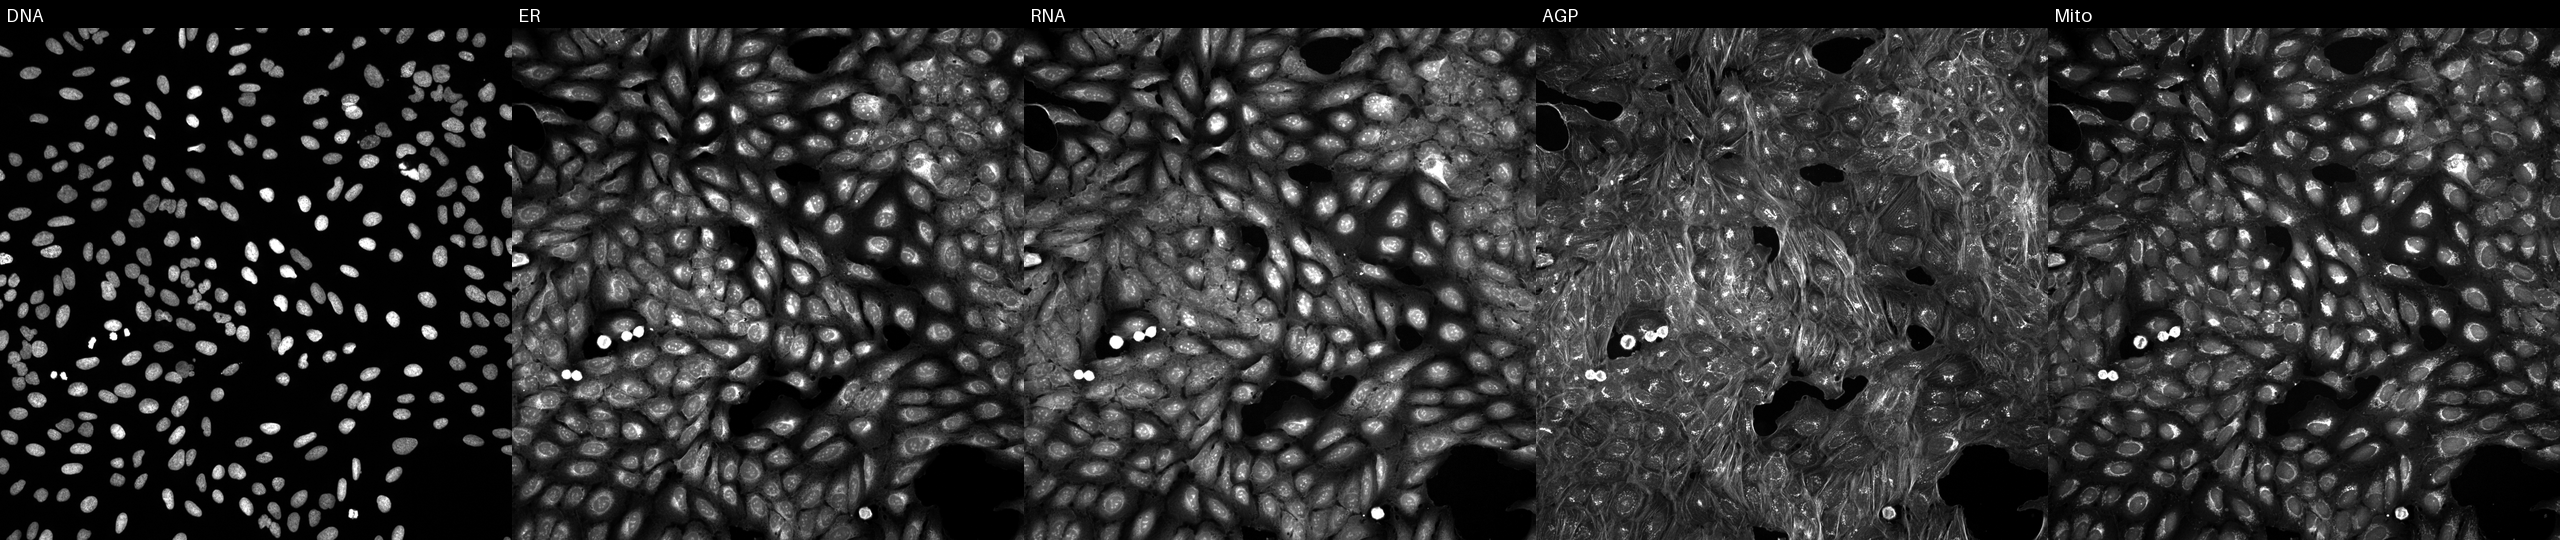
This image strip shows the five Cell Painting channels for a single field of U2OS cells perturbed with a small-molecule compound [SMILES: CCCCOc1ccc(CC(O)=NO)cc1] (JUMP id JCP2022_057163). Panels show, left to right, Hoechst 33342, concanavalin A, SYTO 14, phalloidin and WGA, MitoTracker. Source 5, plate ACPJUM032, well I21.